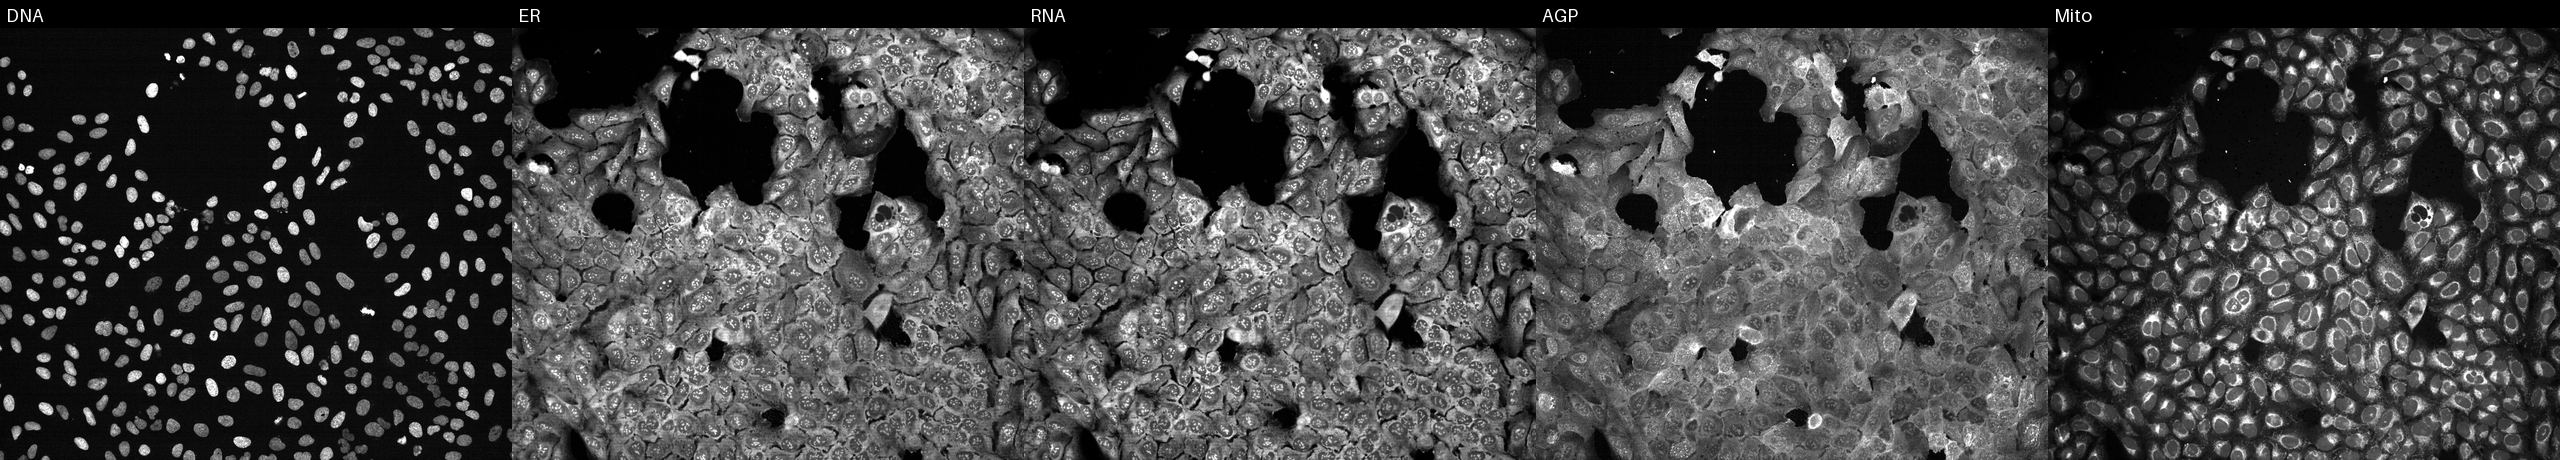
High-content fluorescence microscopy (Cell Painting). Cell line: U2OS. Perturbation: CRISPR-edited to disrupt GFPT2 (JUMP id JCP2022_802676). From left to right: DNA, ER, RNA, AGP, and Mito. Source 13, plate CP-CC9-R2-02, well J16.